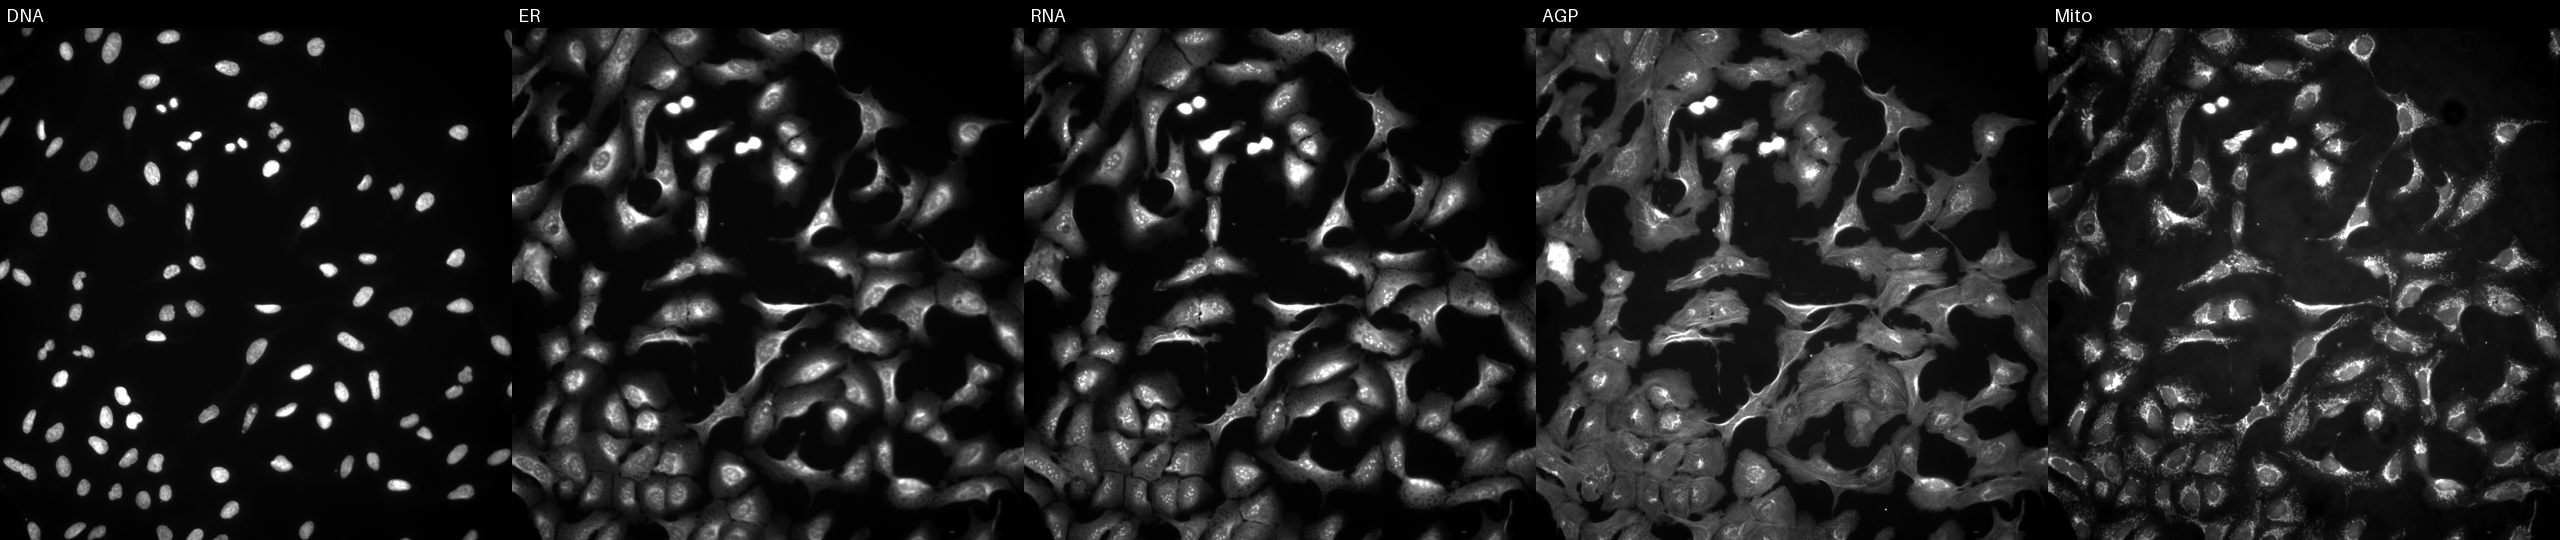
Channels (left→right): DNA, ER, RNA, AGP, and Mito. U2OS osteosarcoma cells overexpressing ZFAND6 via ORF transduction. Cell Painting assay, JUMP-CP dataset.